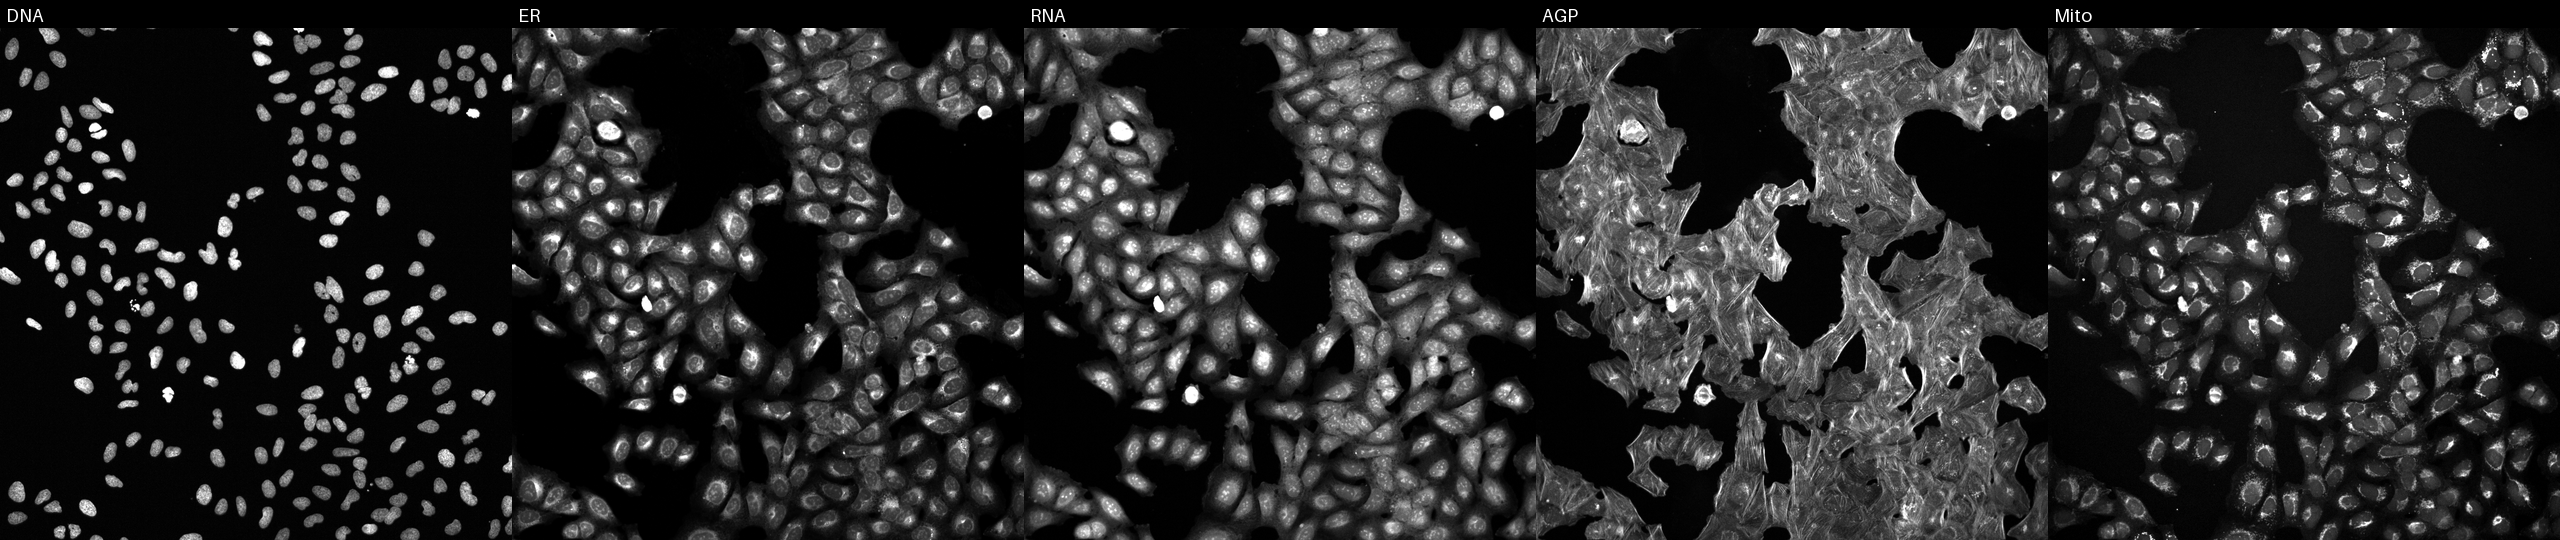
Five-channel Cell Painting image of U2OS cells treated with NVS-PAK1-1 (positive-control compound) (JUMP id JCP2022_064022). The five panels, left to right, show DNA (nuclei); ER (endoplasmic reticulum); RNA (nucleoli and cytoplasmic RNA); AGP (actin cytoskeleton, Golgi, and plasma membrane); Mito (mitochondria). Source 6, plate 110000293083, well B24.